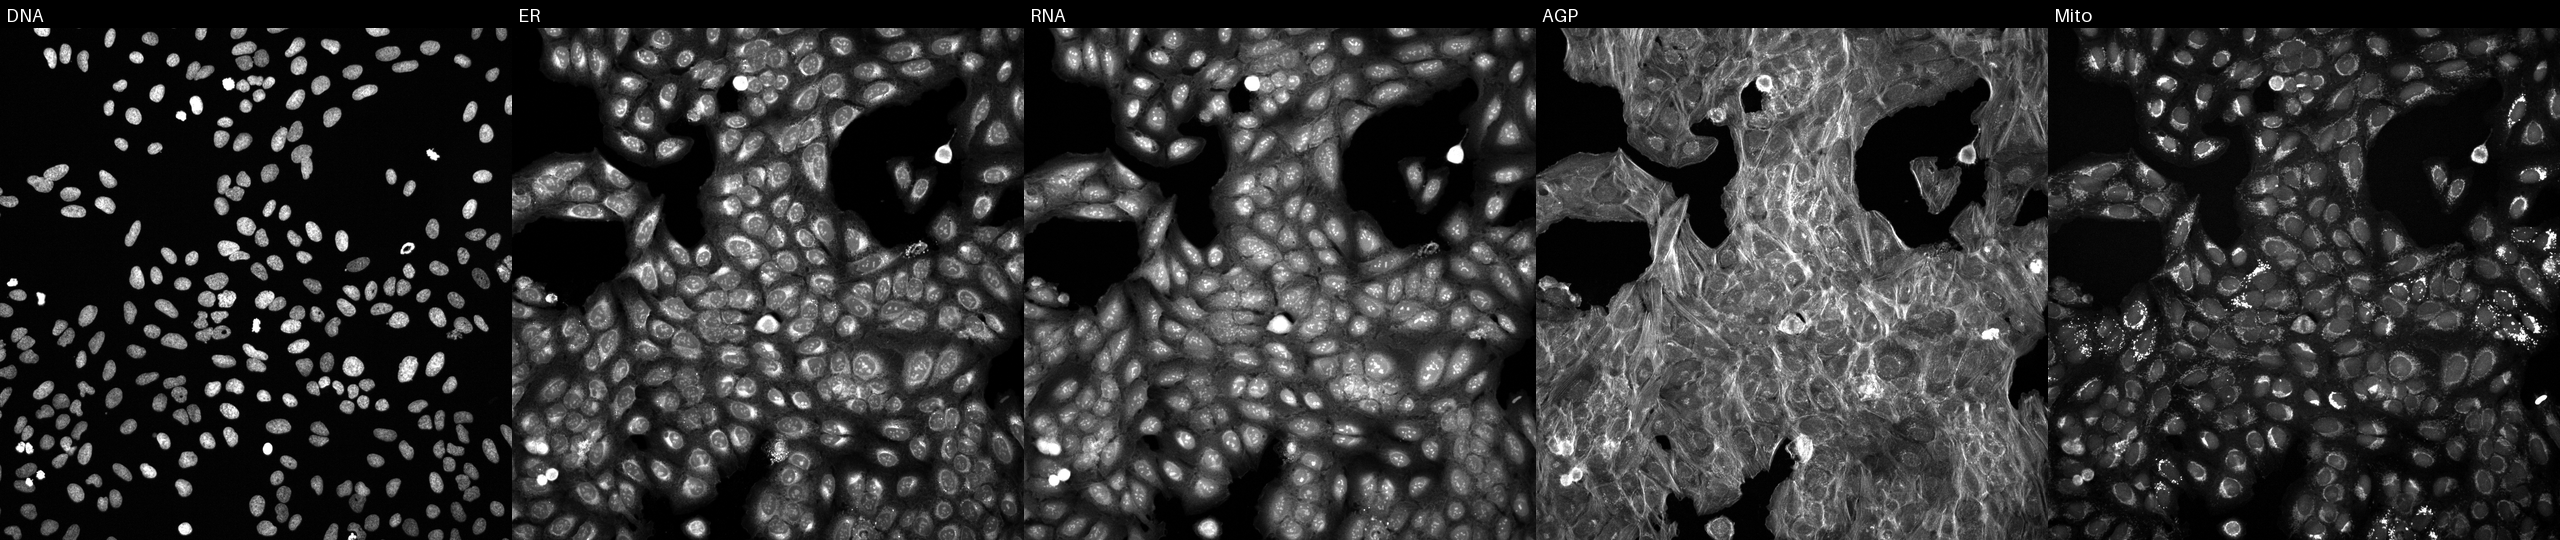
This image strip shows the five Cell Painting channels for a single field of U2OS cells perturbed with a small-molecule compound (InChIKey SVMHYHIZWOJKDL-UHFFFAOYSA-N). From left to right: DNA, ER, RNA, AGP, and Mito. Source 6, plate 110000293081, well P12.